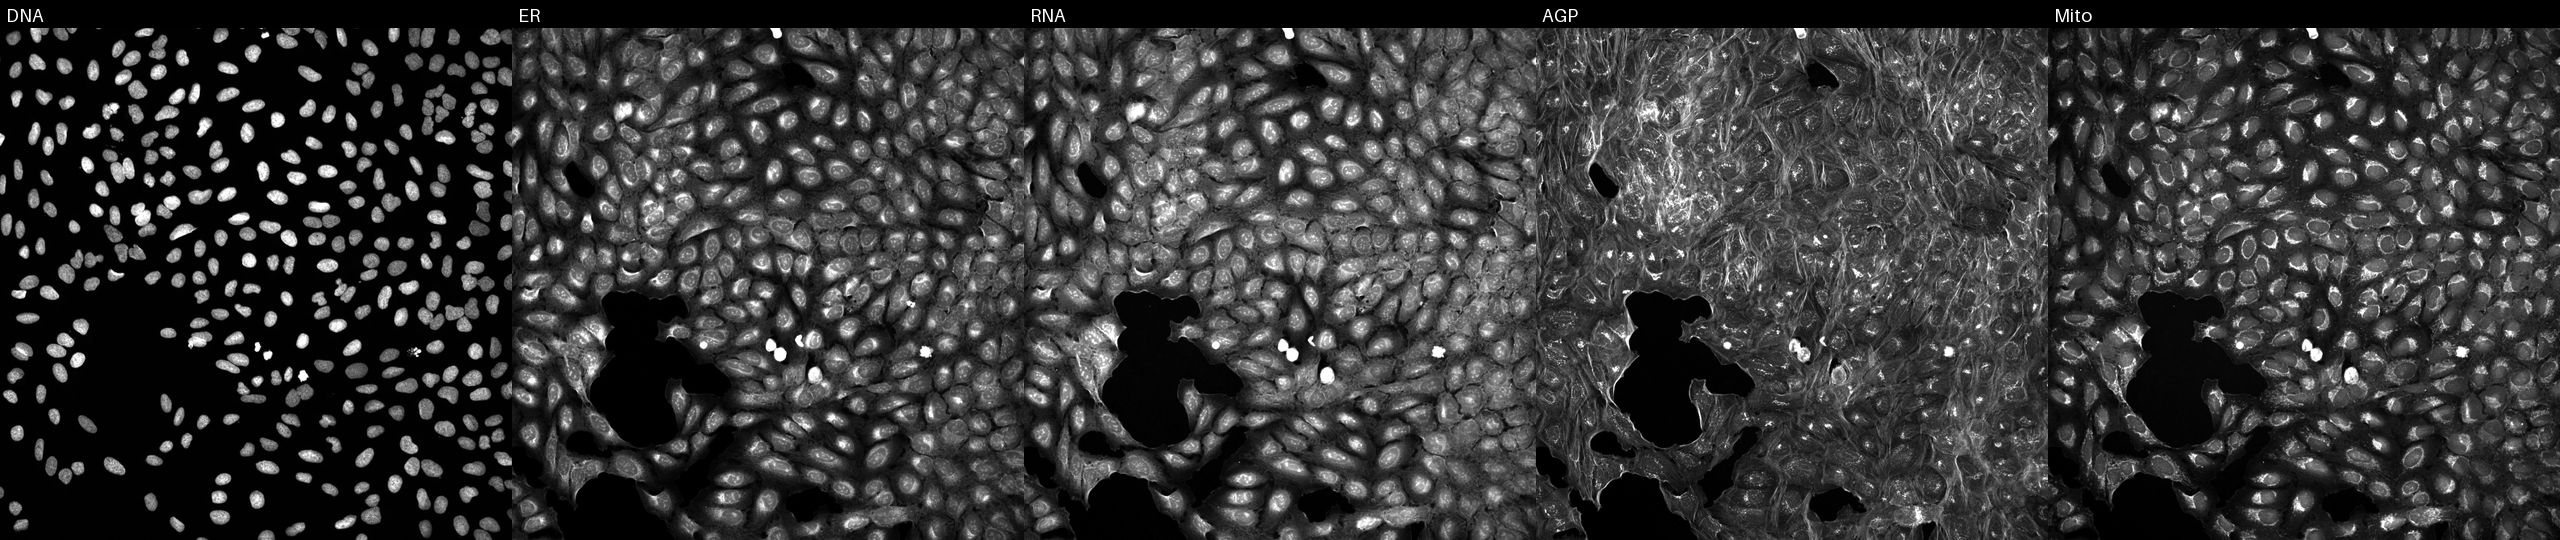
JUMP Cell Painting — TARGET2 plate. U2OS cells treated with DMSO vehicle only (negative control) (JUMP id JCP2022_033924). From left to right: DNA, ER, RNA, AGP, and Mito.